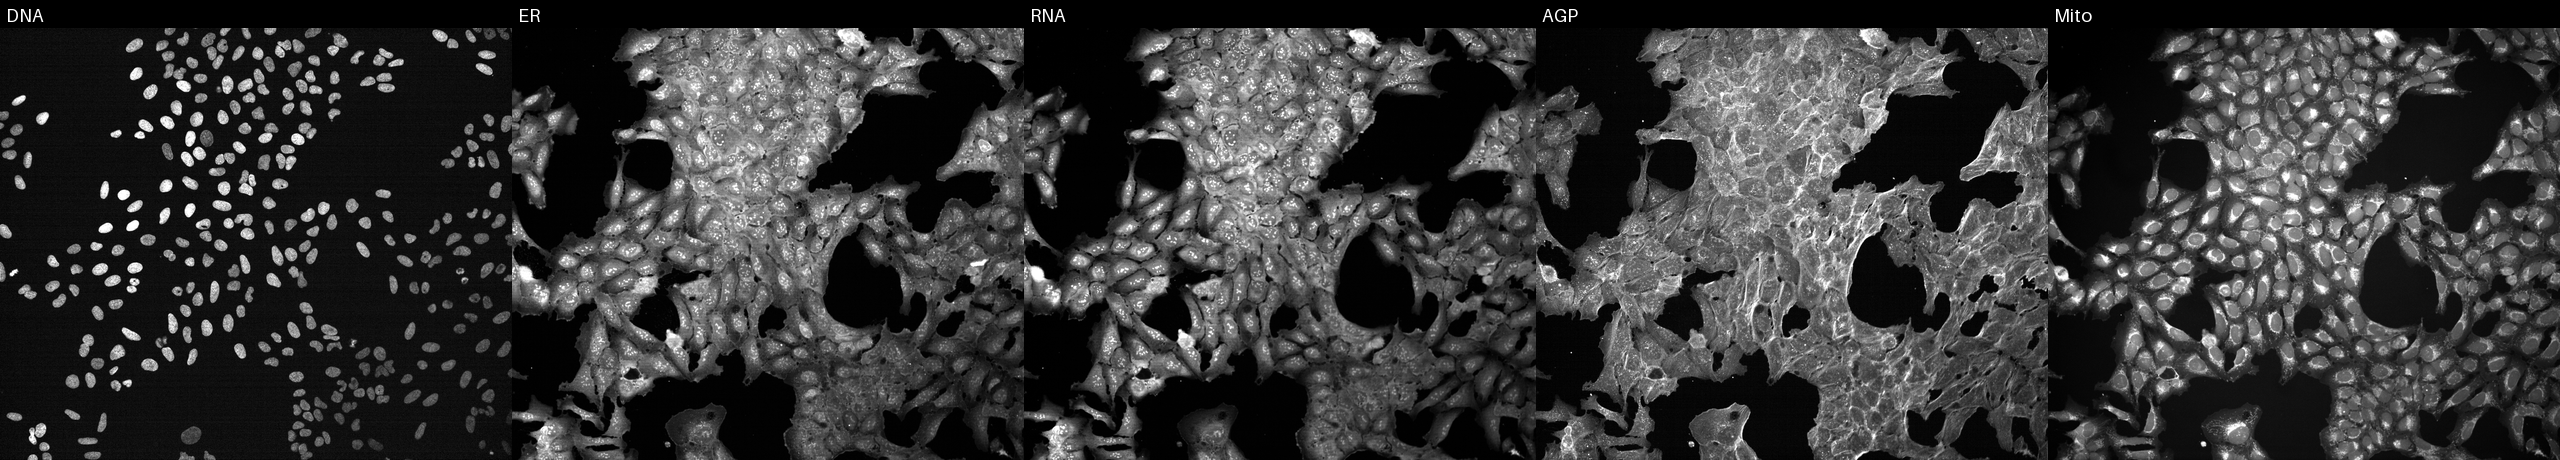
Five-channel Cell Painting image of U2OS cells exposed to a small-molecule compound (InChIKey PYNXFZCZUAOOQC-UHFFFAOYSA-N) [SMILES: CCOC(=O)C(C)CC(Cc1ccc(-c2ccccc2)cc1)NC(=O)CCC(=O)O] (JUMP id JCP2022_071811). Channels (left→right): DNA, ER, RNA, AGP, and Mito.